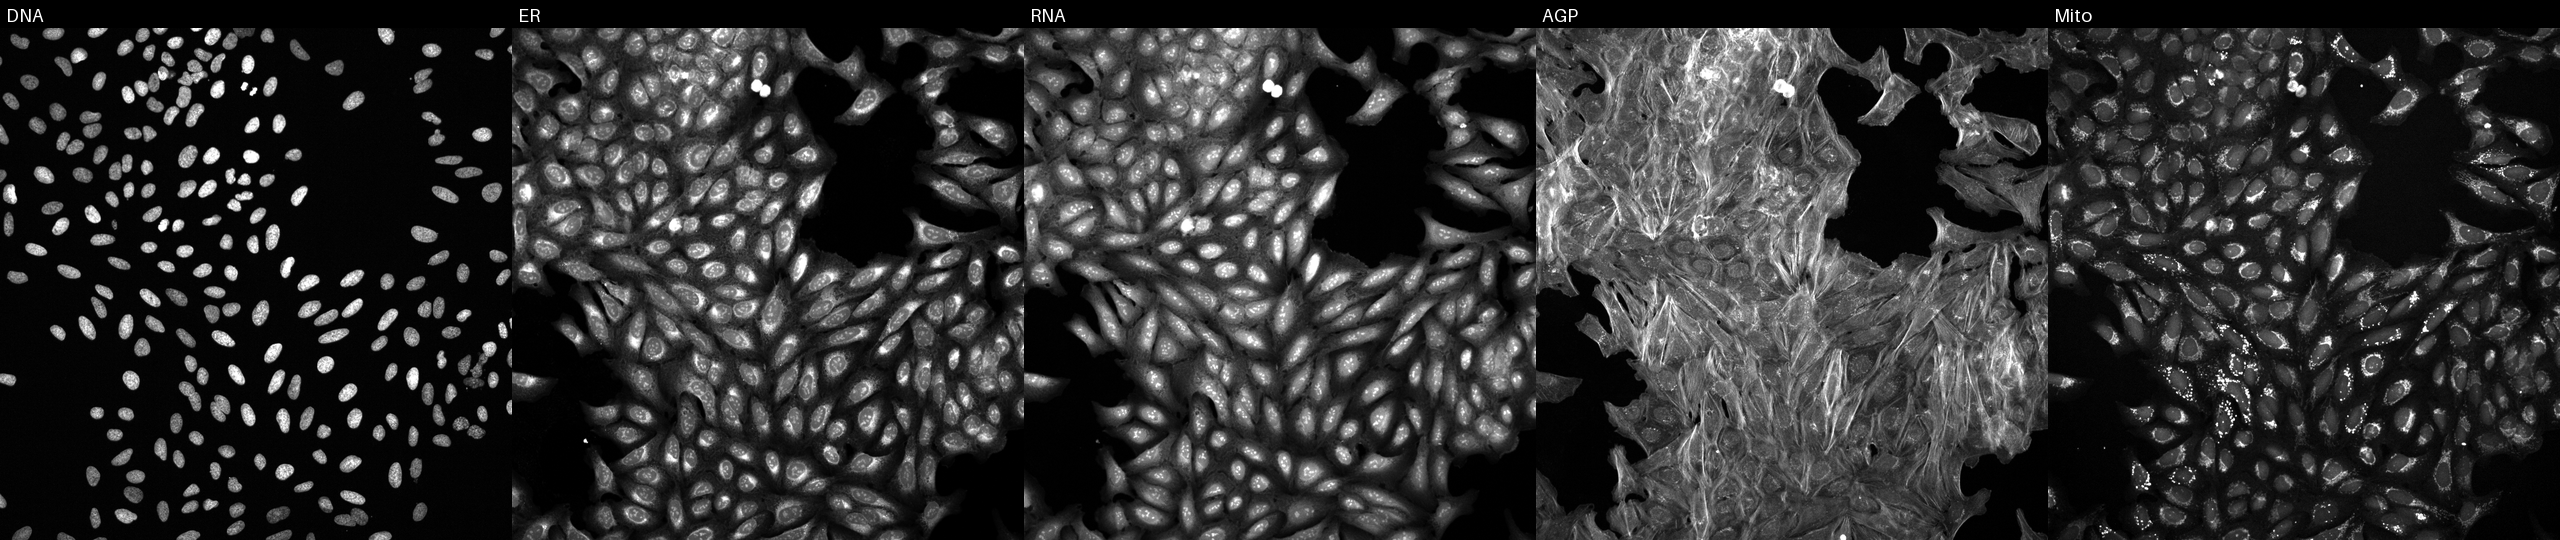
This image strip shows the five Cell Painting channels for a single field of U2OS cells perturbed with a small-molecule compound (InChIKey NYTLUAOCZCLWAI-UHFFFAOYSA-N). From left to right: DNA, ER, RNA, AGP, and Mito.